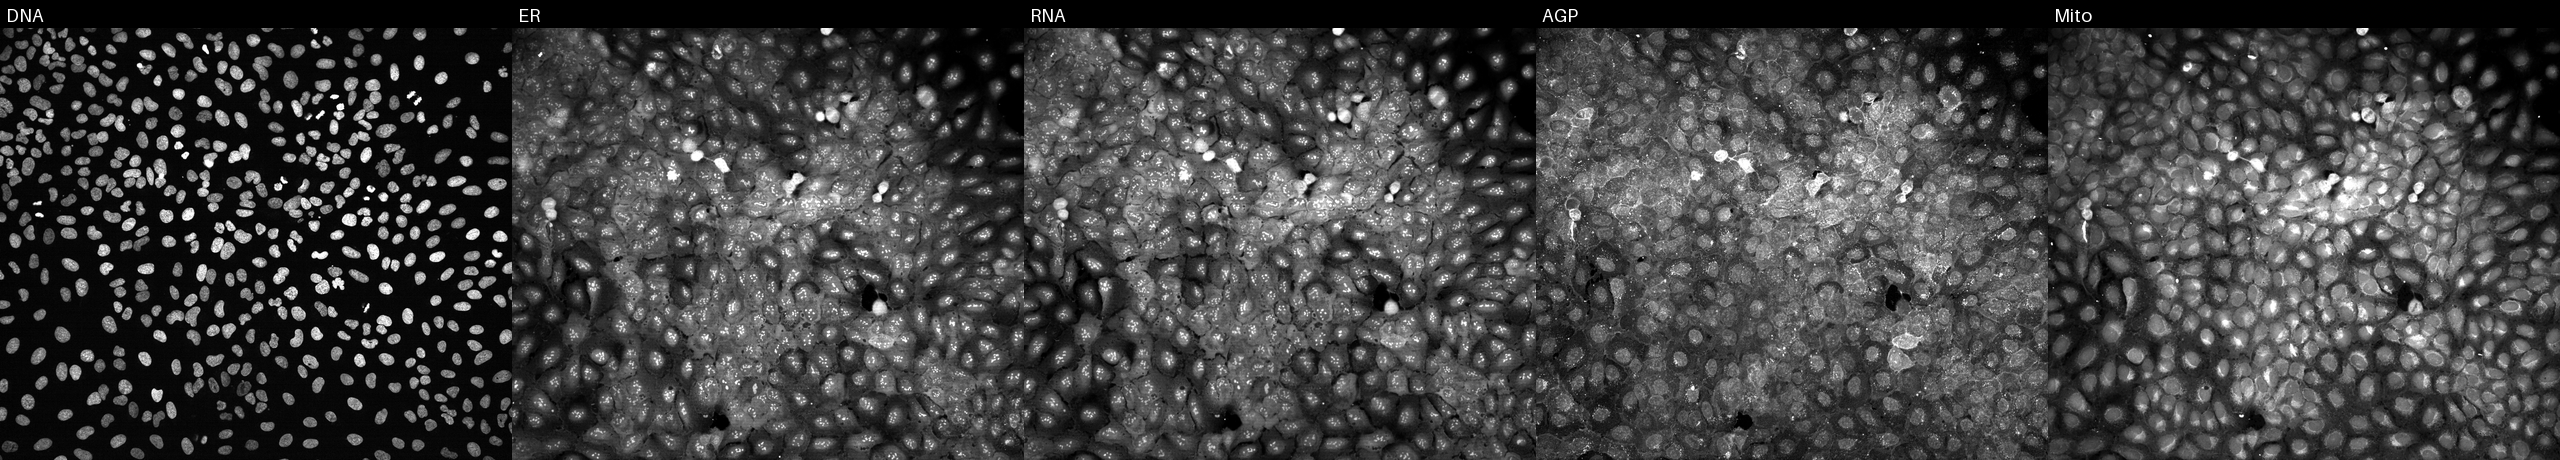
JUMP Cell Painting — CRISPR plate. U2OS cells CRISPR-edited to disrupt CRLS1. From left to right: DNA (nuclei); ER (endoplasmic reticulum); RNA (nucleoli and cytoplasmic RNA); AGP (actin cytoskeleton, Golgi, and plasma membrane); Mito (mitochondria).